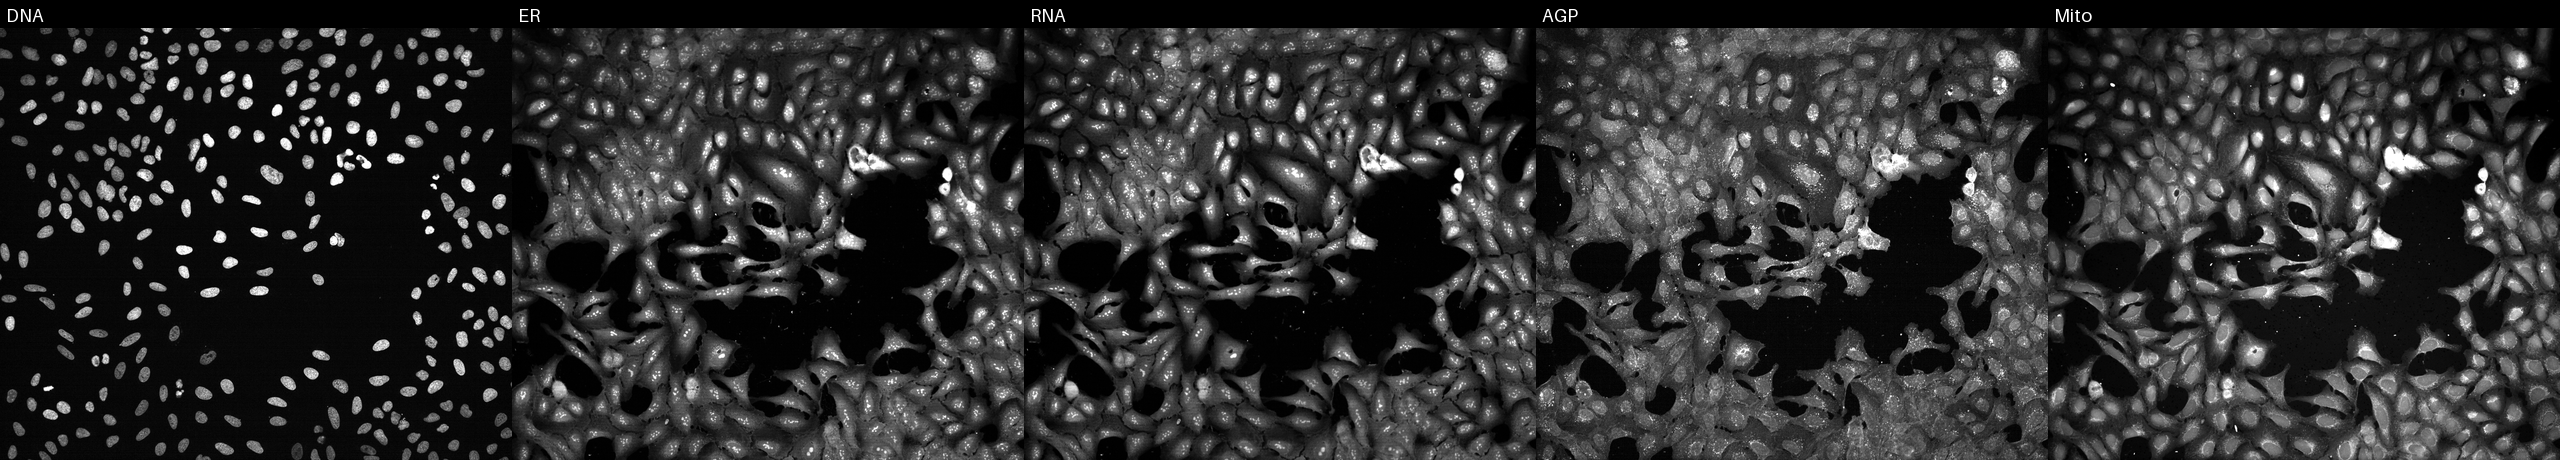
Panels show, left to right, Hoechst 33342, concanavalin A, SYTO 14, phalloidin and WGA, MitoTracker. U2OS osteosarcoma cells with KITLG knocked out by CRISPR (JUMP id JCP2022_803696). Cell Painting assay, JUMP-CP dataset. Source 13, plate CP-CC9-R1-01, well M08.